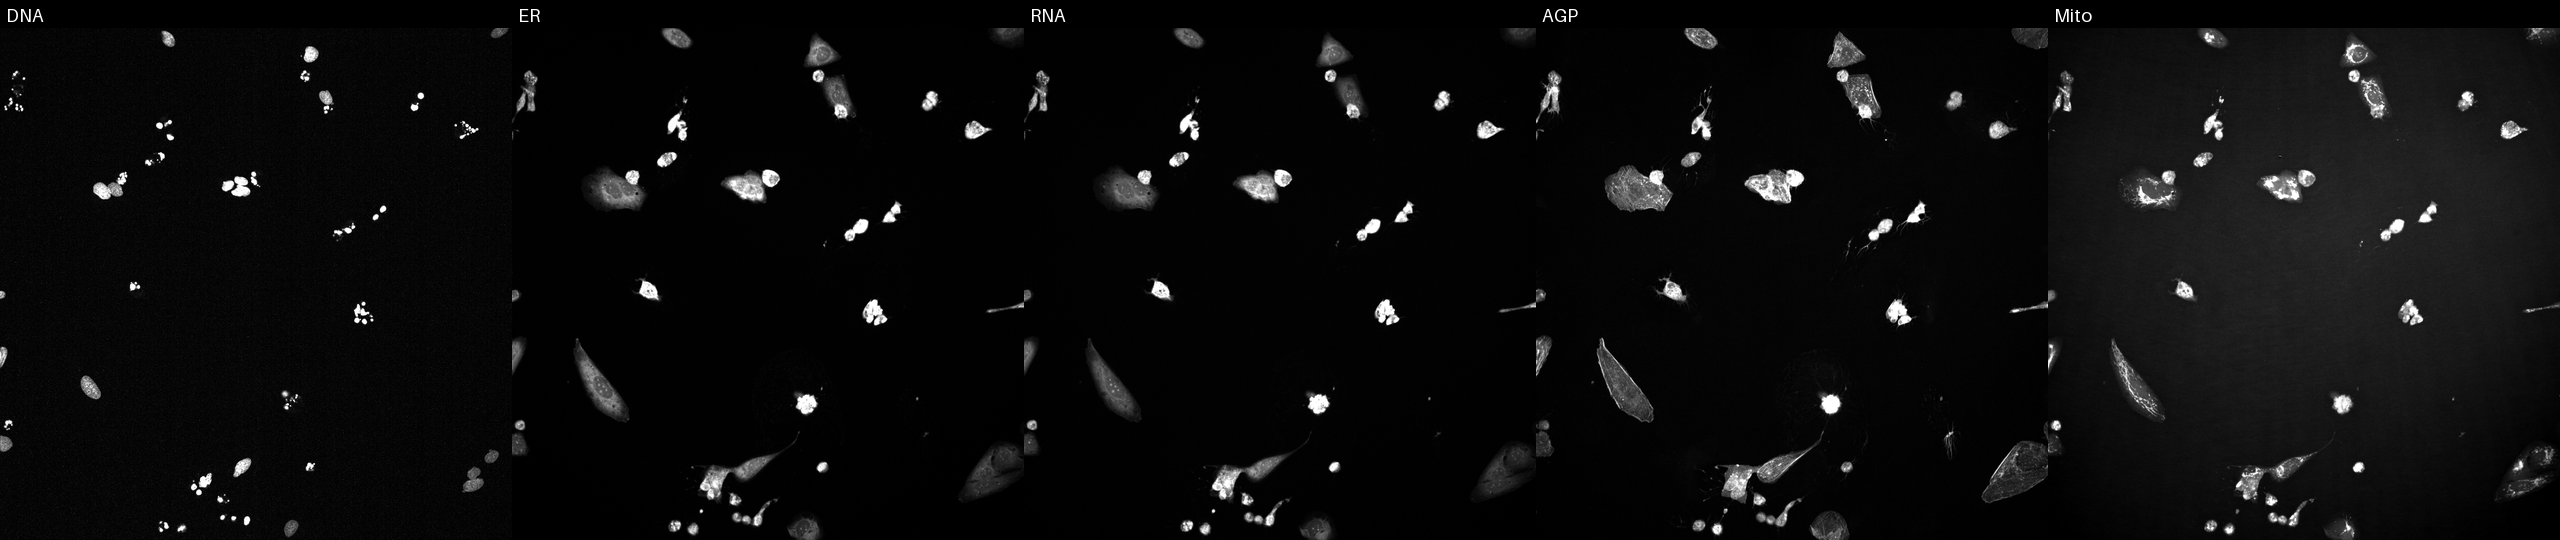
High-content fluorescence microscopy (Cell Painting). Cell line: U2OS. Perturbation: exposed to a small-molecule compound (InChIKey RVAQIUULWULRNW-UHFFFAOYSA-N) (JUMP id JCP2022_080920). Panels show, left to right, Hoechst 33342, concanavalin A, SYTO 14, phalloidin and WGA, MitoTracker.